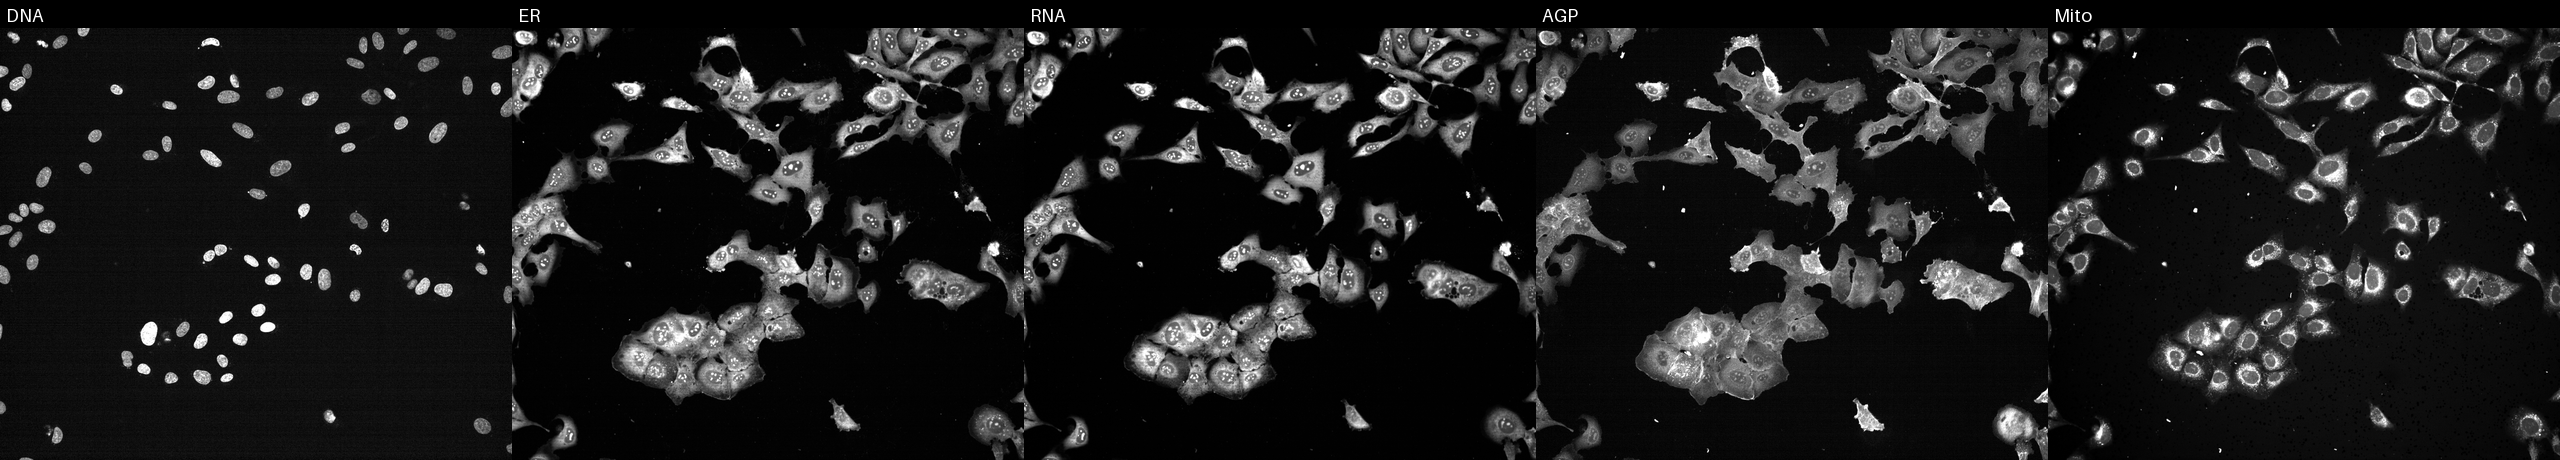
This image strip shows the five Cell Painting channels for a single field of U2OS cells with PSMD7 knocked out by CRISPR. The five panels, left to right, show DNA, ER, RNA, AGP, and Mito.